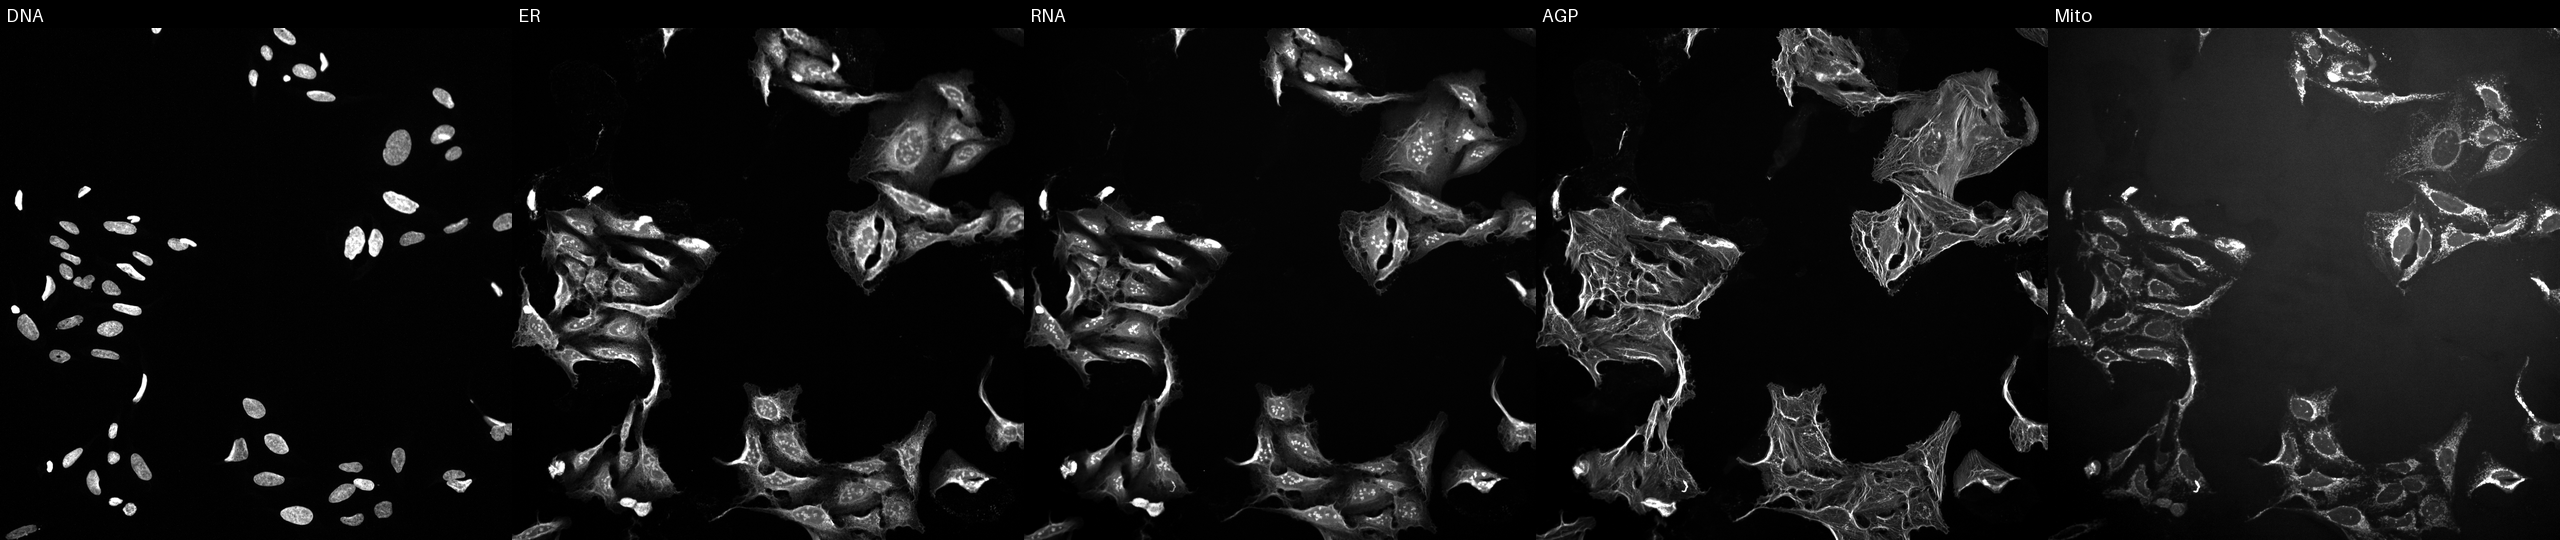
High-content fluorescence microscopy (Cell Painting). Cell line: U2OS. Perturbation: treated with a small-molecule compound (InChIKey RQVGFDBMONQTBC-UHFFFAOYSA-N). Panels show, left to right, Hoechst 33342, concanavalin A, SYTO 14, phalloidin and WGA, MitoTracker.